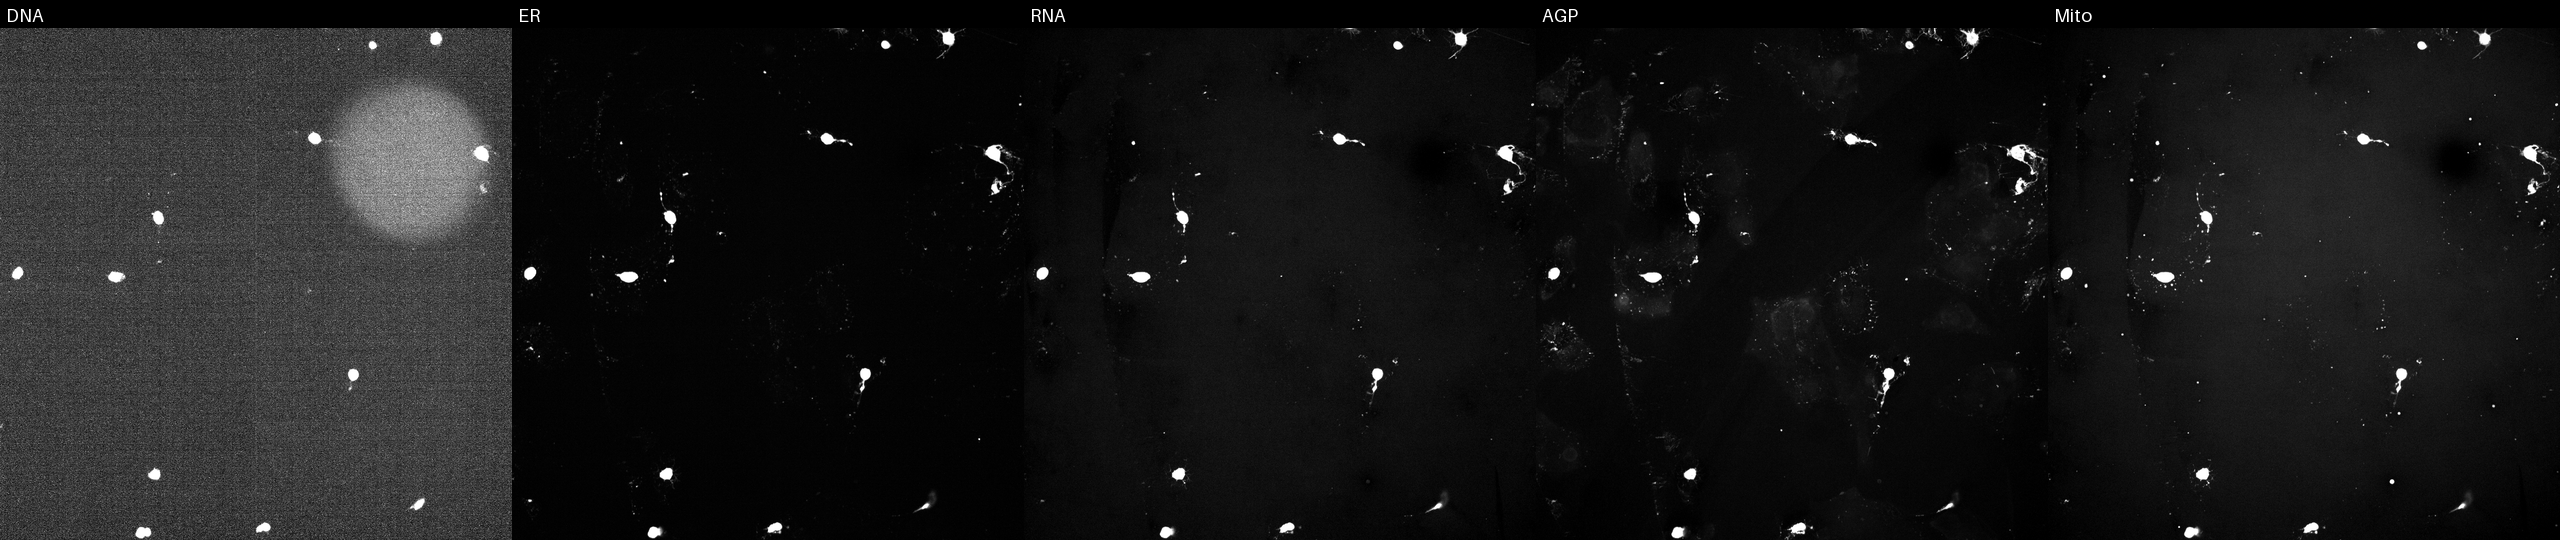
High-content fluorescence microscopy (Cell Painting). Cell line: U2OS. Perturbation: treated with a small-molecule compound (InChIKey IAYGCINLNONXHY-UHFFFAOYSA-N) [SMILES: NC(=O)Nc1cc(-c2cccc(F)c2)sc1C(=O)NC1CCCNC1] (JUMP id JCP2022_033914). The five panels, left to right, show DNA, ER, RNA, AGP, and Mito. Source 5, plate ACPJUM032, well F22.